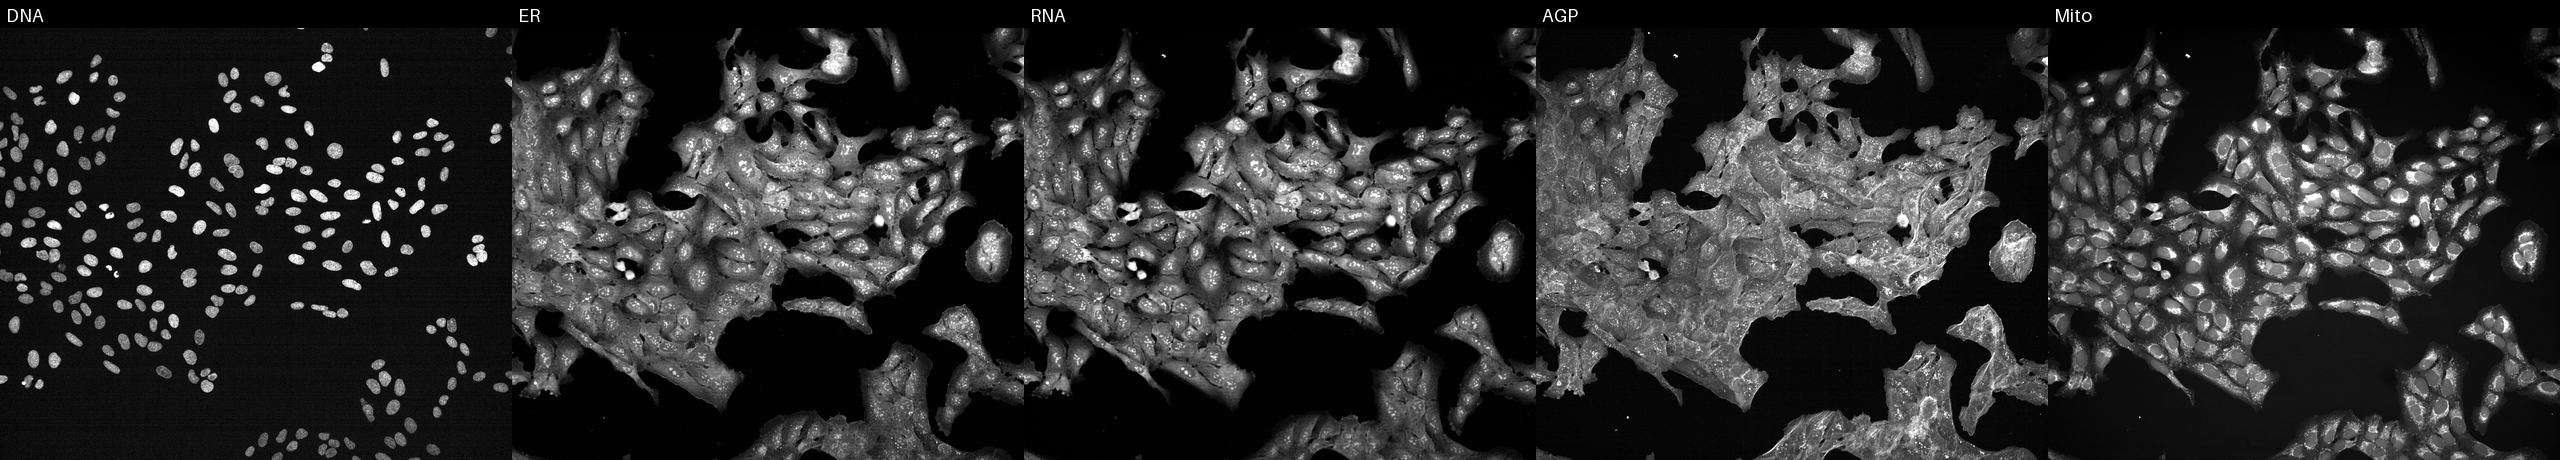
JUMP Cell Painting — TARGET2 plate. U2OS cells exposed to a small-molecule compound (InChIKey RAHBGWKEPAQNFF-UHFFFAOYSA-N). From left to right: Hoechst 33342, concanavalin A, SYTO 14, phalloidin and WGA, MitoTracker. Source 7, plate CP3-SC1-25, well O08.